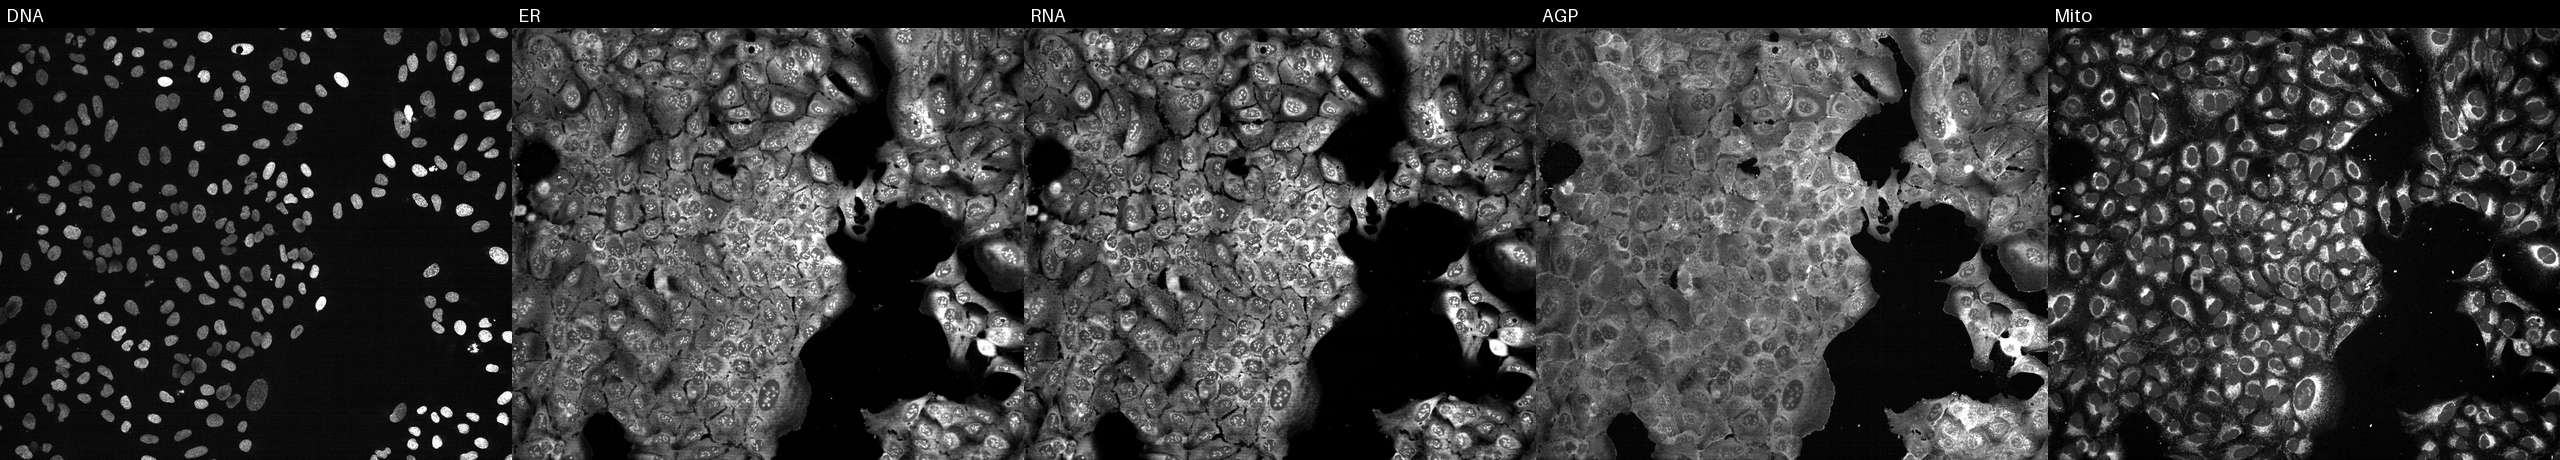
Channels (left→right): DNA, ER, RNA, AGP, and Mito. U2OS osteosarcoma cells CRISPR-edited to disrupt MOGAT1 (JUMP id JCP2022_804238). Cell Painting assay, JUMP-CP dataset.